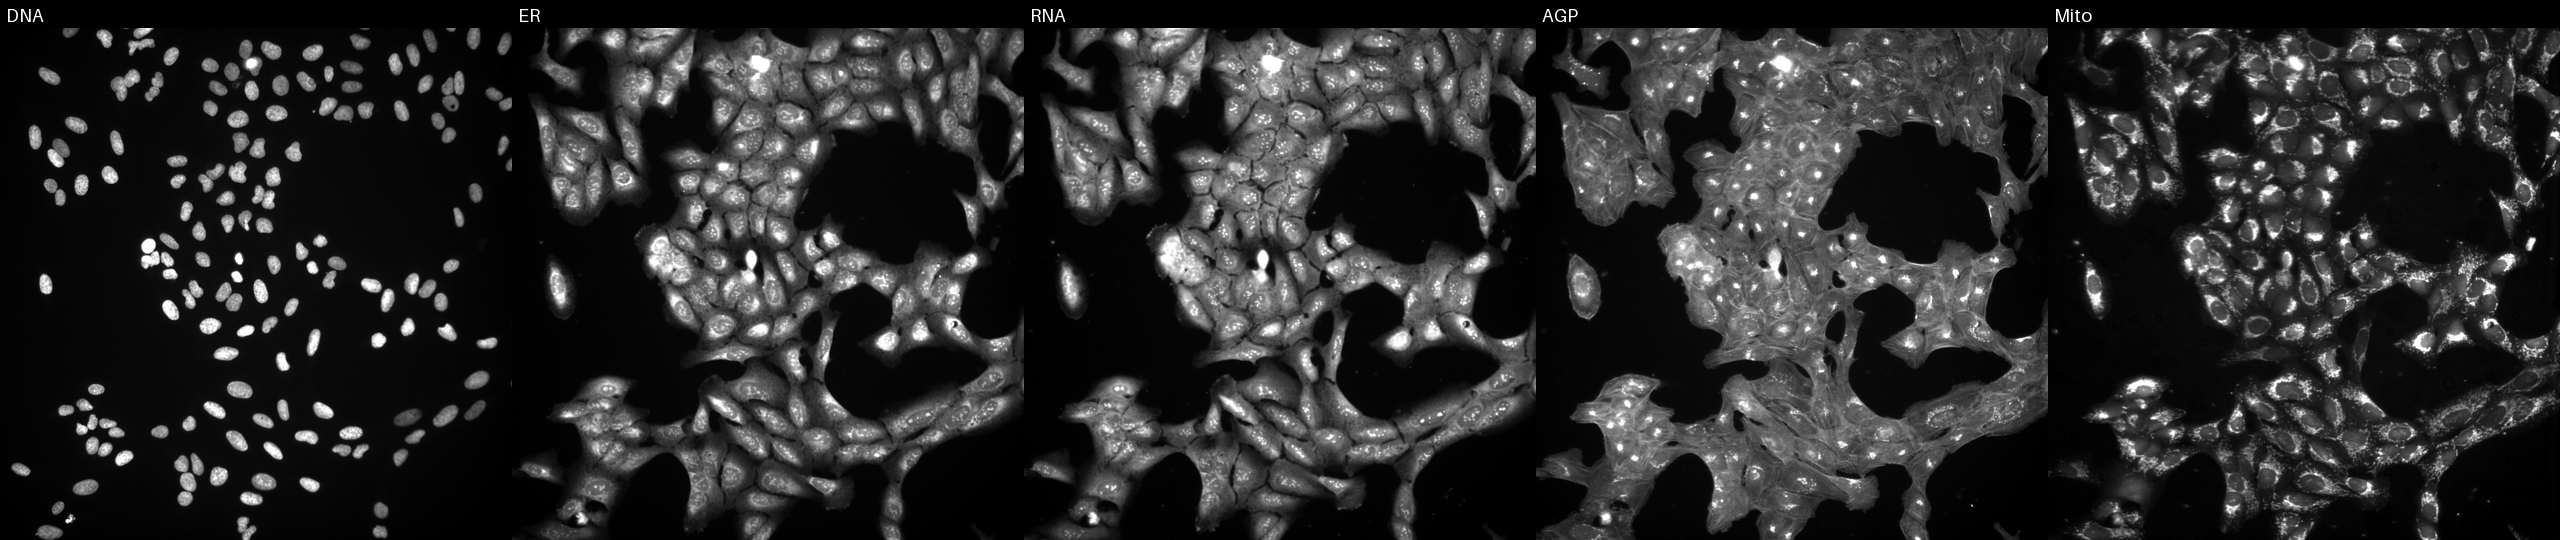
High-content fluorescence microscopy (Cell Painting). Cell line: U2OS. Perturbation: exposed to a small-molecule compound (InChIKey UCAGLBKTLXCODC-UHFFFAOYSA-N) (JUMP id JCP2022_088224). The five panels, left to right, show Hoechst 33342, concanavalin A, SYTO 14, phalloidin and WGA, MitoTracker. Source 3, plate JCPQC052, well K03.